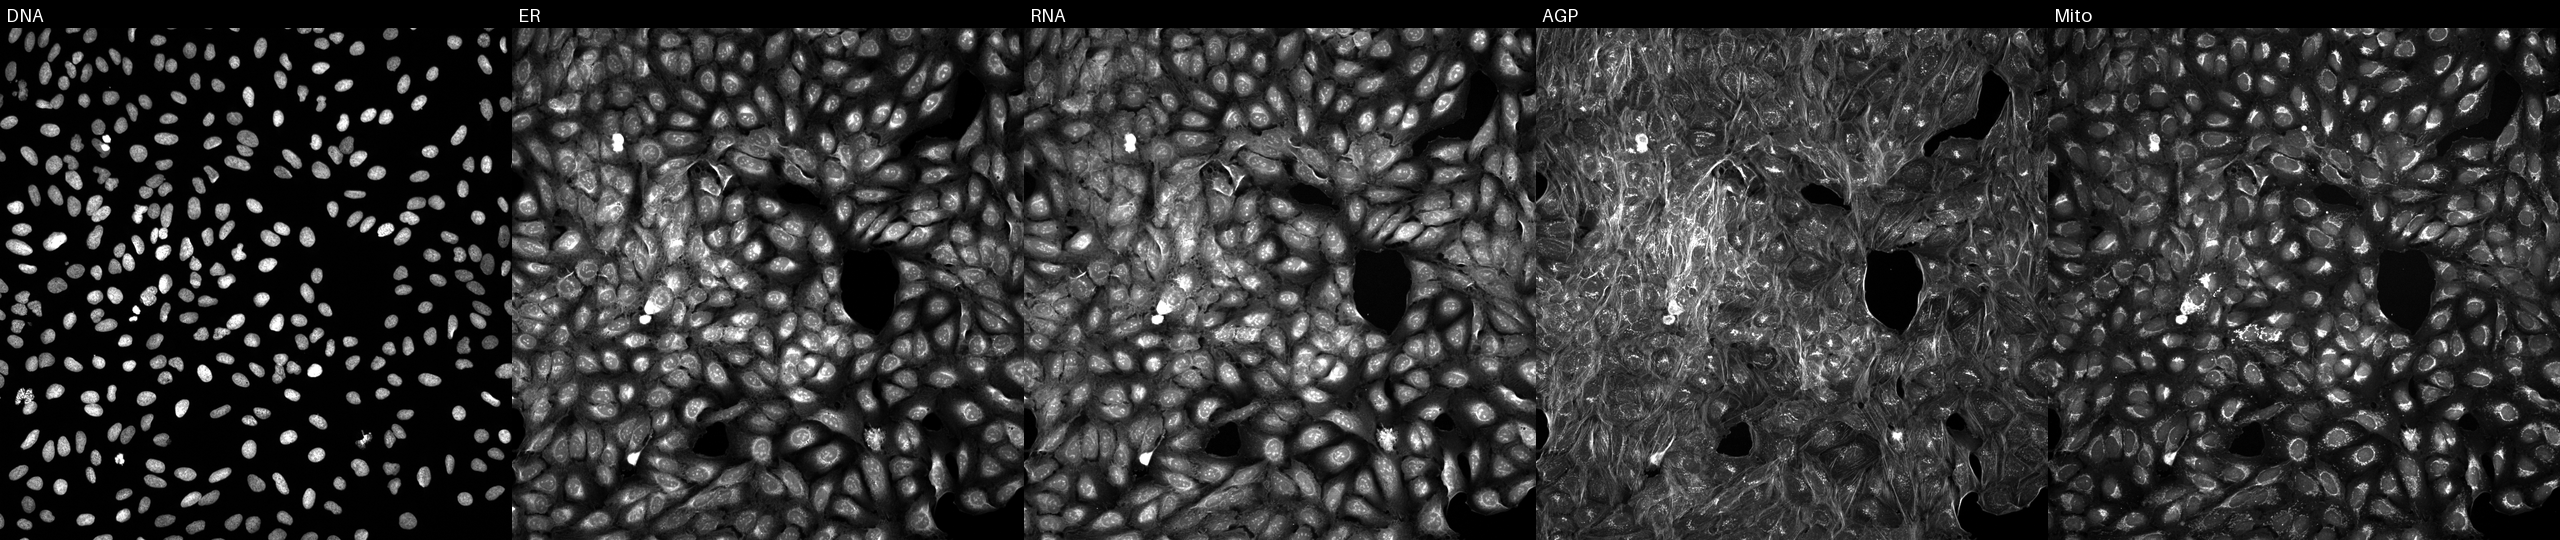
Five-channel Cell Painting image of U2OS cells exposed to a small-molecule compound (JUMP id JCP2022_097564). The five panels, left to right, show DNA, ER, RNA, AGP, and Mito. Source 5, plate ACPJUM032, well M06.